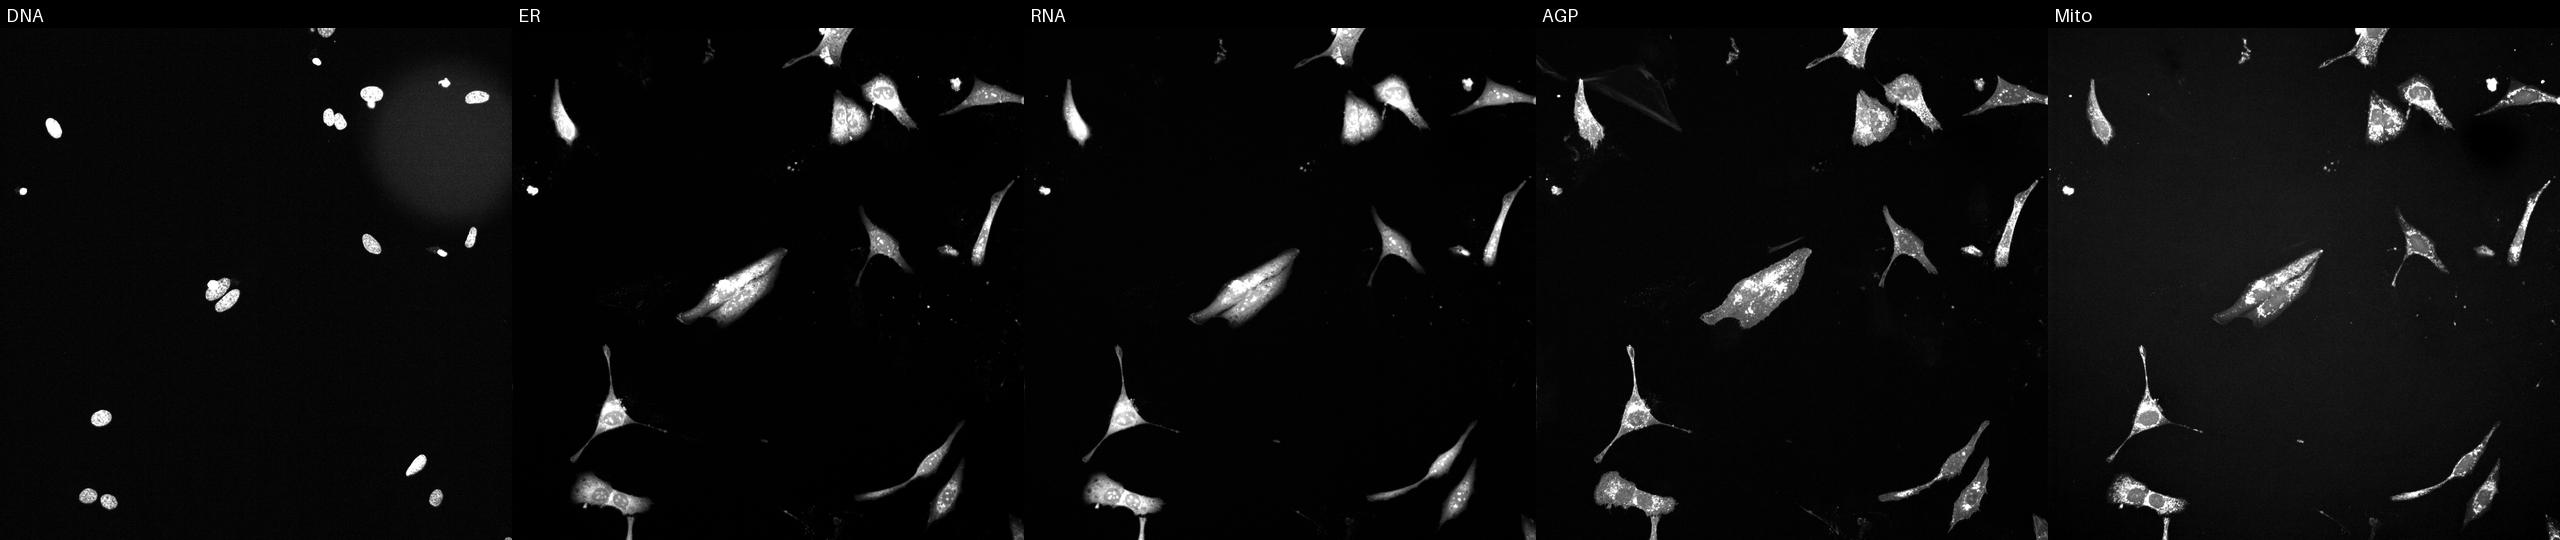
JUMP Cell Painting — TARGET2 plate. U2OS cells exposed to a small-molecule compound (InChIKey BBDGBGOVJPEFBT-UHFFFAOYSA-N) (JUMP id JCP2022_005163). Panels show, left to right, DNA, ER, RNA, AGP, and Mito.